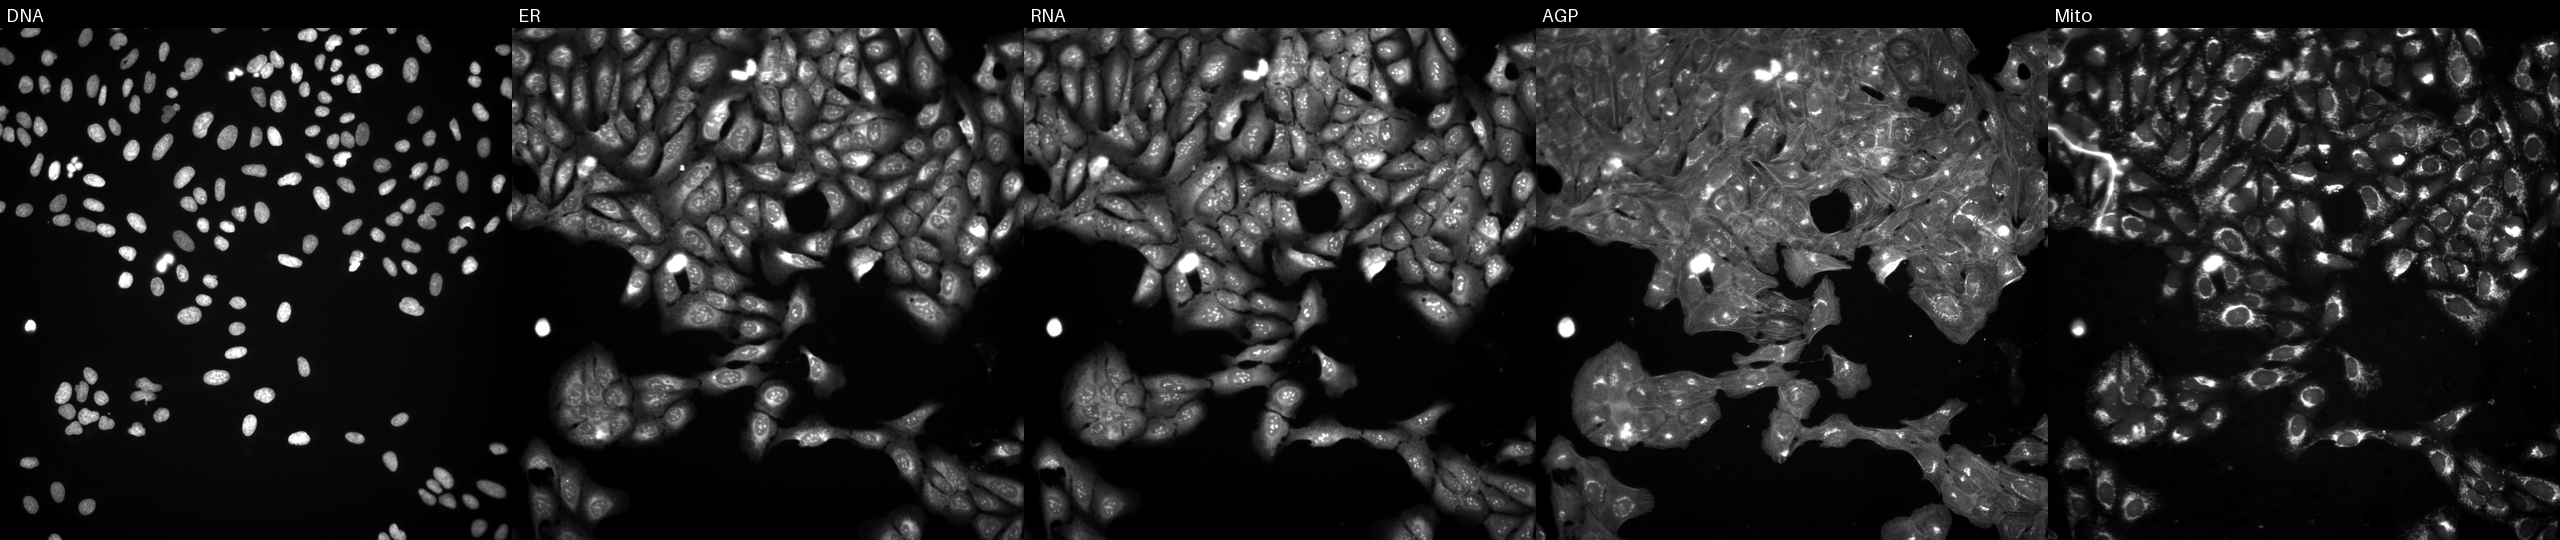
U2OS cells, Cell Painting assay, exposed to the positive-control compound TC-S-7004. Channels (left→right): Hoechst 33342, concanavalin A, SYTO 14, phalloidin and WGA, MitoTracker. Each panel is percentile-stretched 16-bit fluorescence. Source 3, plate BR5867a3, well L24.